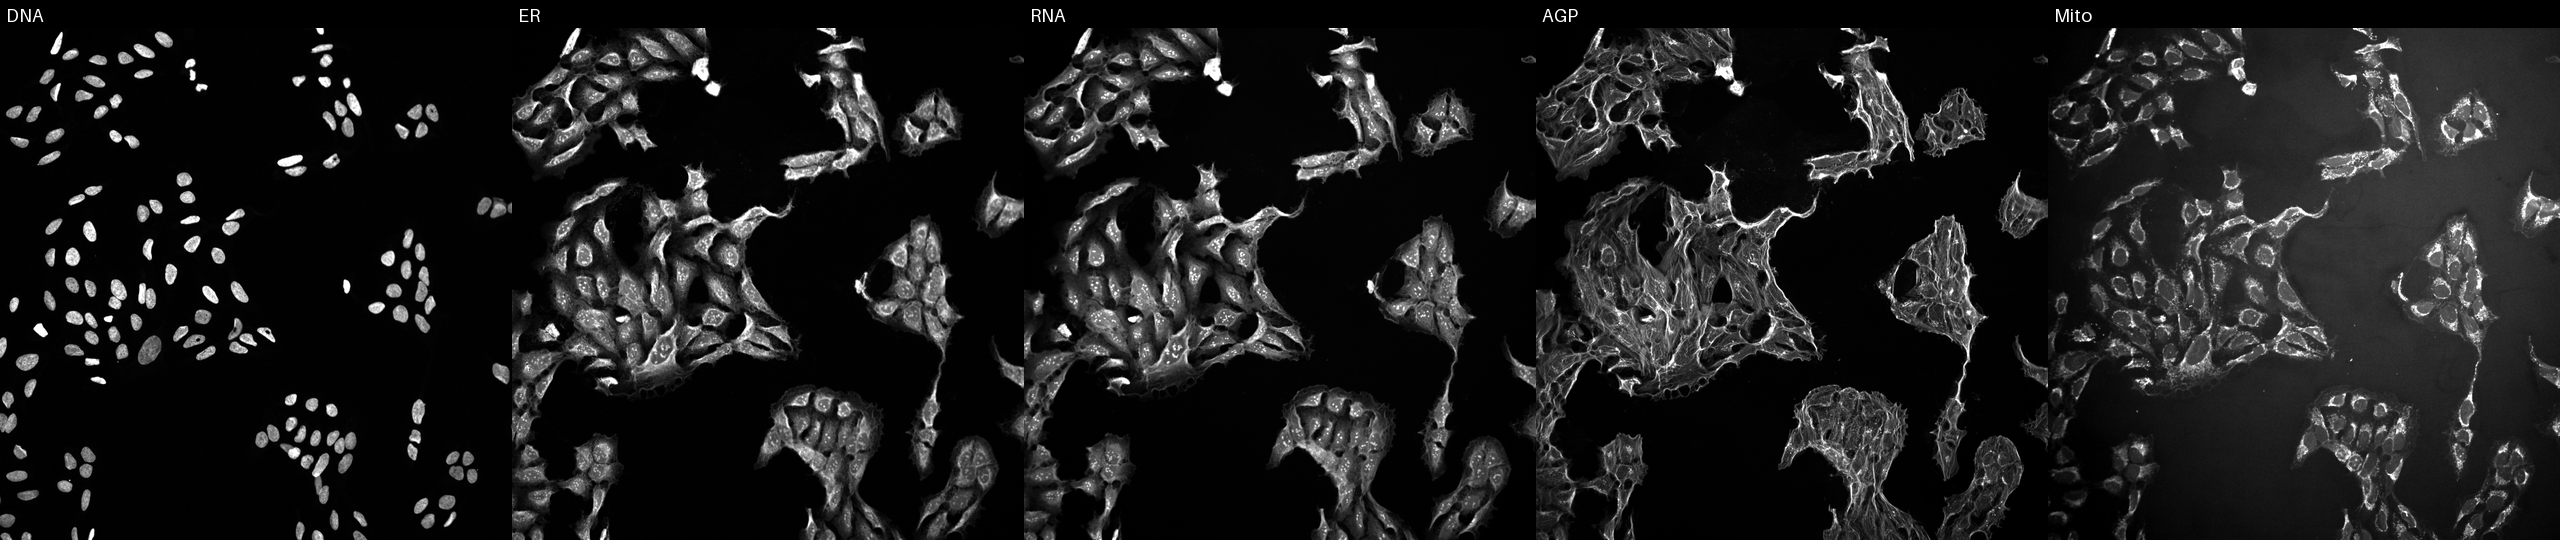
Five-channel Cell Painting image of U2OS cells perturbed with a small-molecule compound (InChIKey RDOIQAHITMMDAJ-UHFFFAOYSA-N) [SMILES: CN(C)C(=O)C(CCN1CCC(O)(c2ccc(Cl)cc2)CC1)(c1ccccc1)c1ccccc1]. The five panels, left to right, show Hoechst 33342, concanavalin A, SYTO 14, phalloidin and WGA, MitoTracker. Source 10, plate Dest210726-160150, well L24.